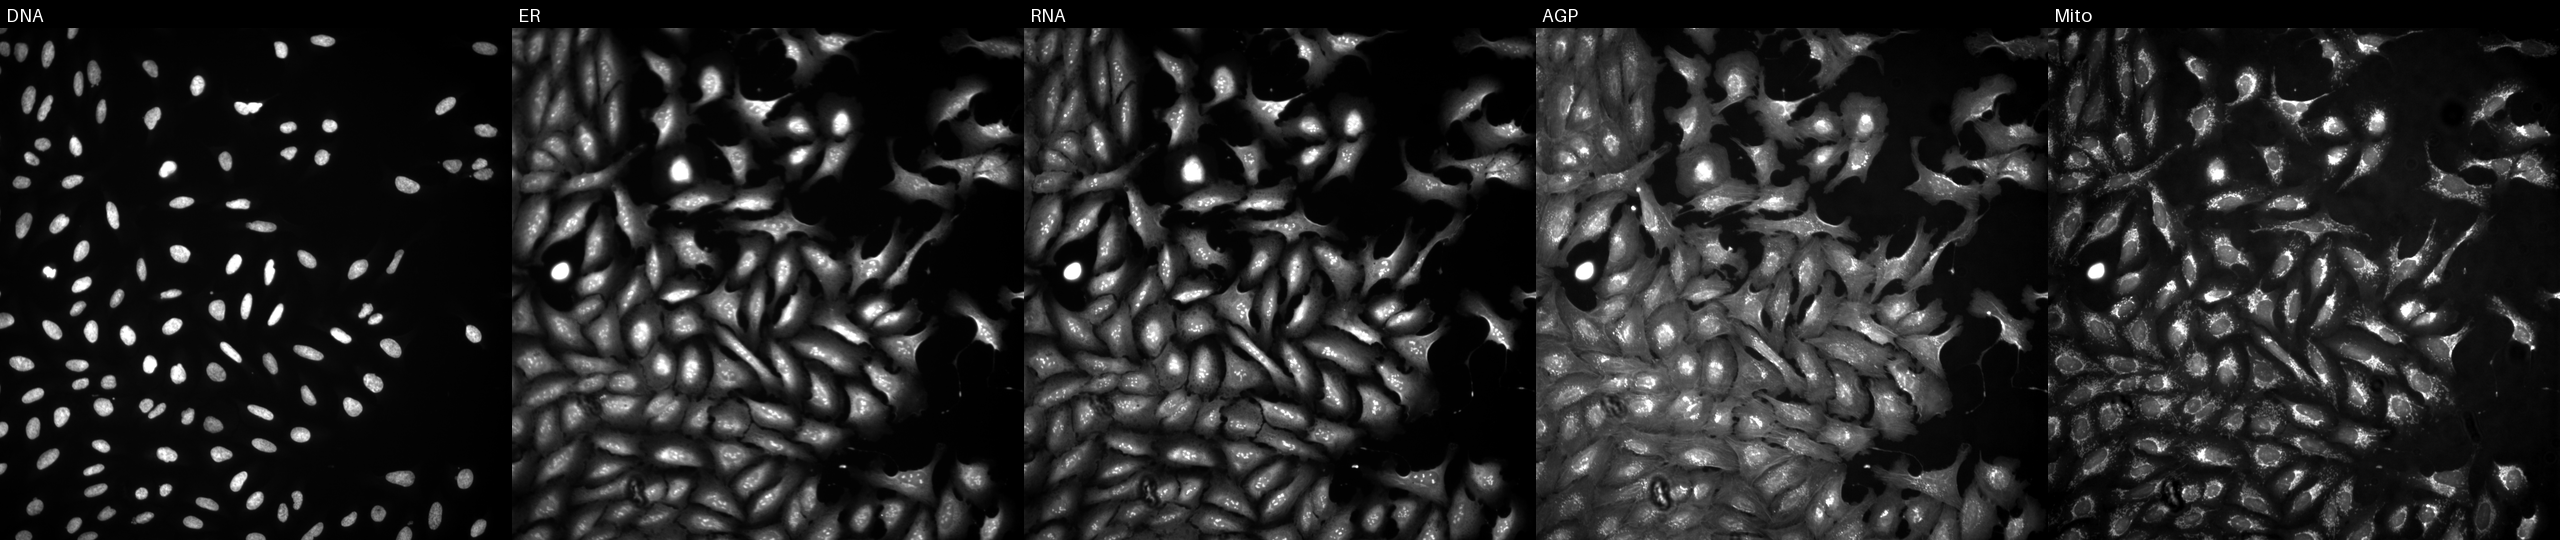
This image strip shows the five Cell Painting channels for a single field of U2OS cells transduced with an ORF construct for XLOC_009142 (JUMP id JCP2022_909631). The five panels, left to right, show DNA (nuclei); ER (endoplasmic reticulum); RNA (nucleoli and cytoplasmic RNA); AGP (actin cytoskeleton, Golgi, and plasma membrane); Mito (mitochondria).